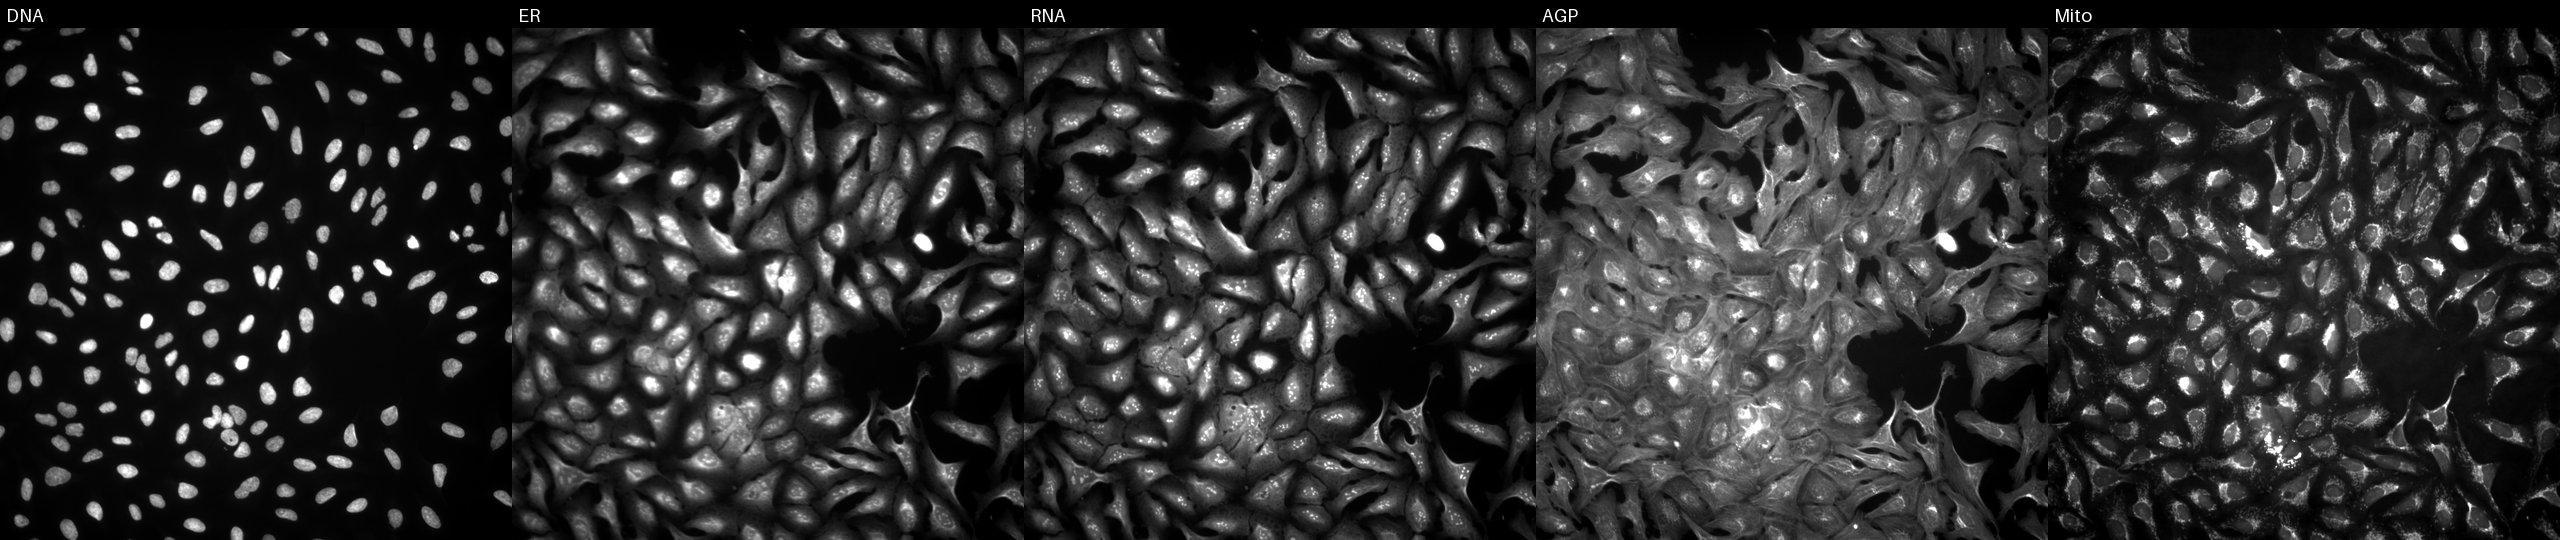
This image strip shows the five Cell Painting channels for a single field of U2OS cells expressing BFP (ORF negative control). Panels show, left to right, DNA (nuclei); ER (endoplasmic reticulum); RNA (nucleoli and cytoplasmic RNA); AGP (actin cytoskeleton, Golgi, and plasma membrane); Mito (mitochondria). Source 4, plate BR00123509, well N02.